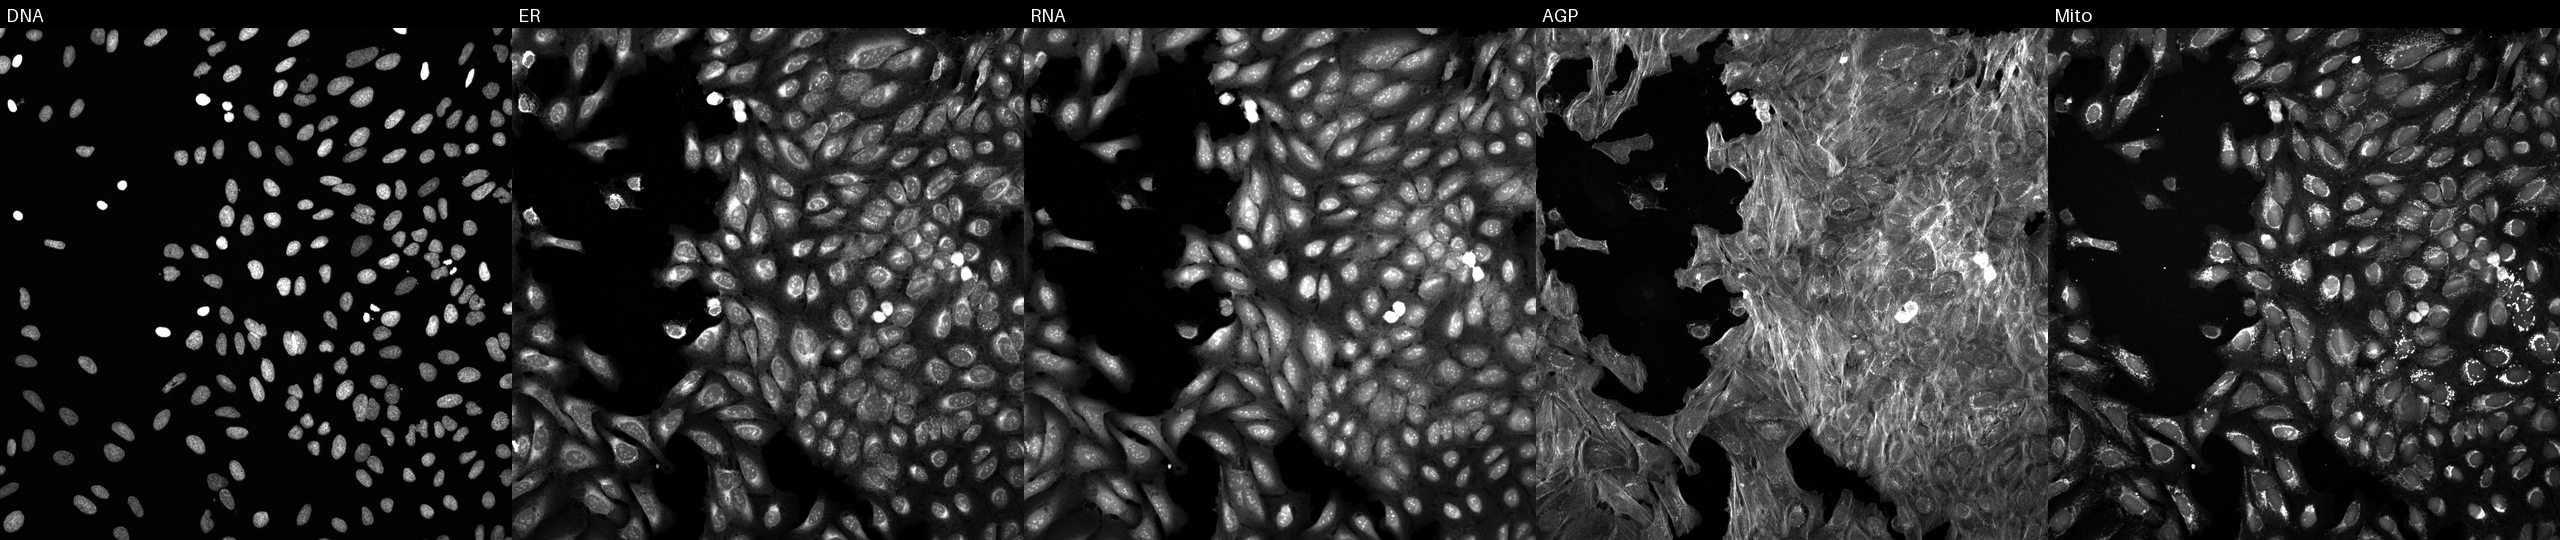
This image strip shows the five Cell Painting channels for a single field of U2OS cells treated with a small-molecule compound (JUMP id JCP2022_064183). Channels (left→right): Hoechst 33342, concanavalin A, SYTO 14, phalloidin and WGA, MitoTracker.